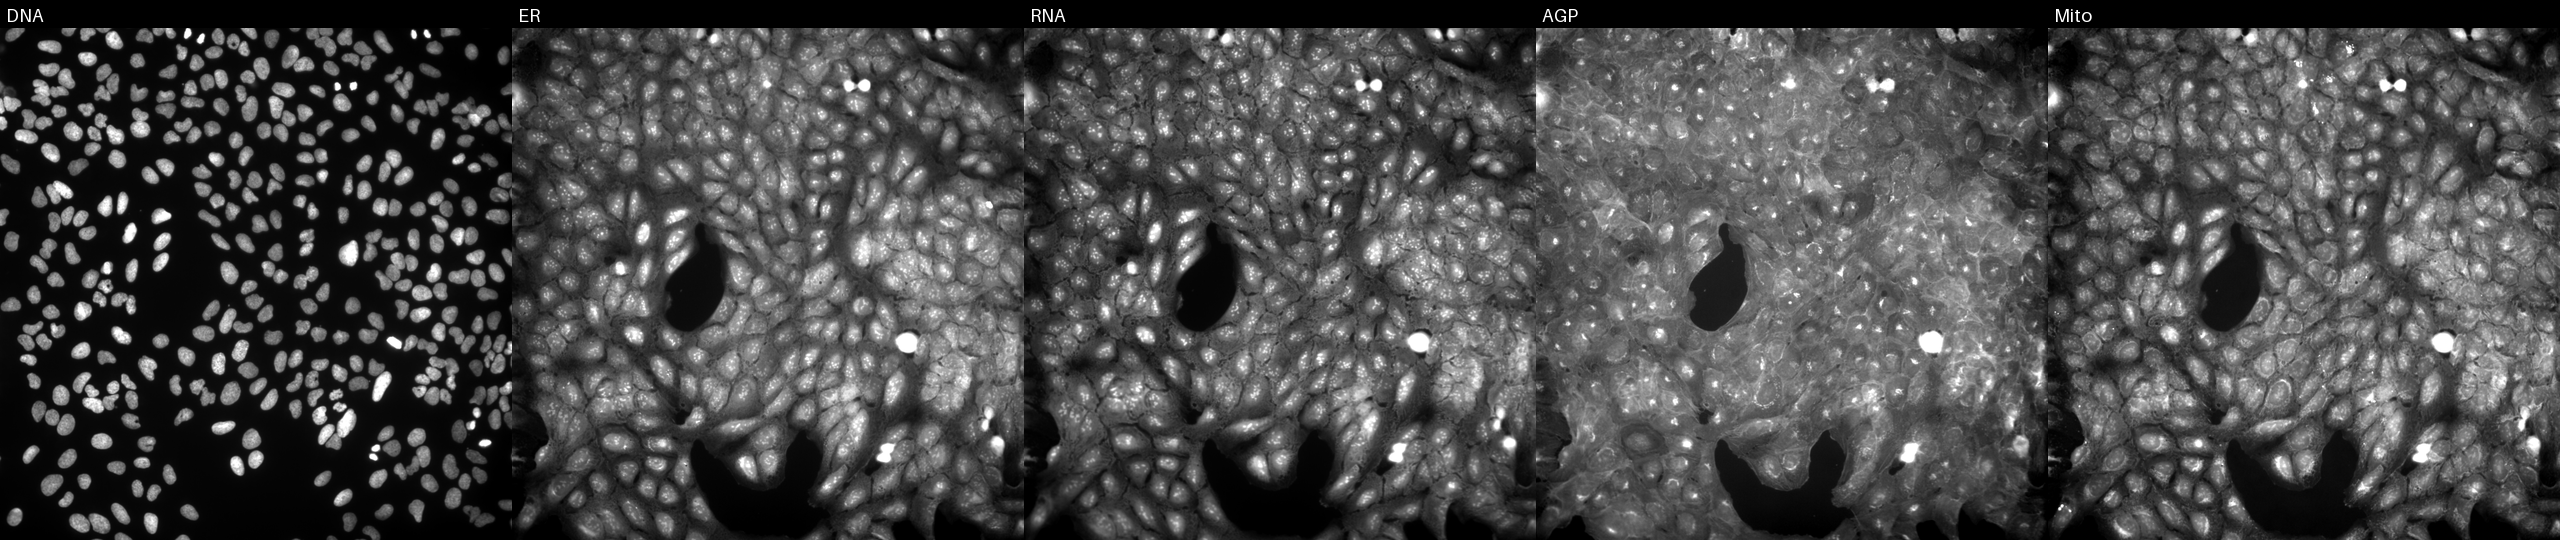
Five-channel Cell Painting image of U2OS cells treated with a small-molecule compound [SMILES: COc1ccc(S(=O)(=O)Nc2ccc3oc4c(c3c2)C(=O)CC(C)(C)C4)cc1] (JUMP id JCP2022_054327). Panels show, left to right, Hoechst 33342, concanavalin A, SYTO 14, phalloidin and WGA, MitoTracker. Source 9, plate GR00003381, well R19.